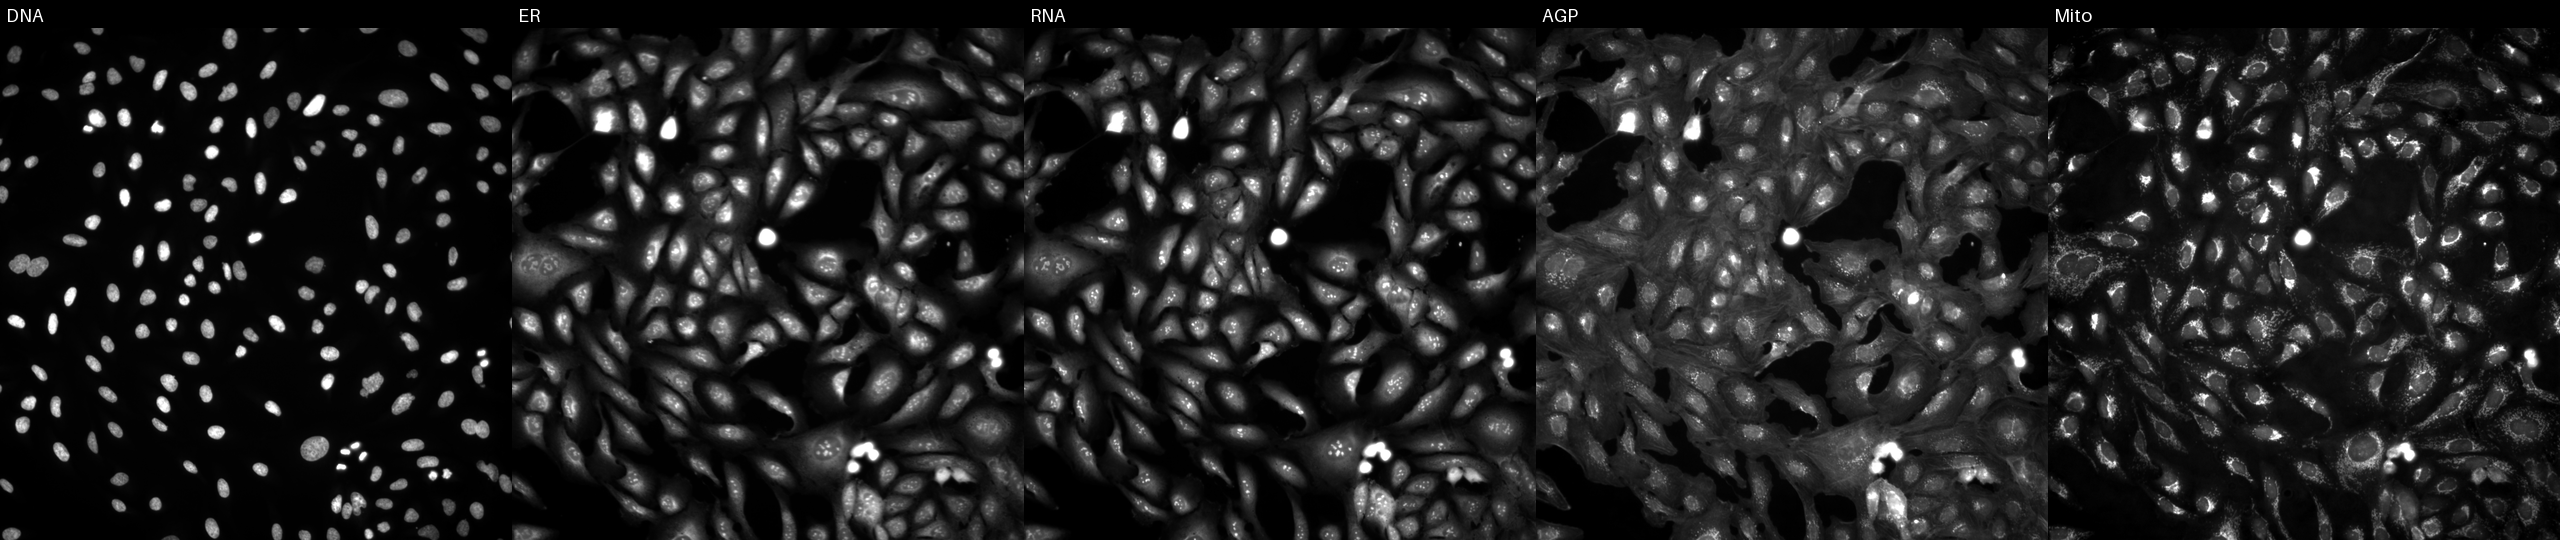
Channels (left→right): DNA (nuclei); ER (endoplasmic reticulum); RNA (nucleoli and cytoplasmic RNA); AGP (actin cytoskeleton, Golgi, and plasma membrane); Mito (mitochondria). U2OS osteosarcoma cells in an empty control well (no perturbation). Cell Painting assay, JUMP-CP dataset.